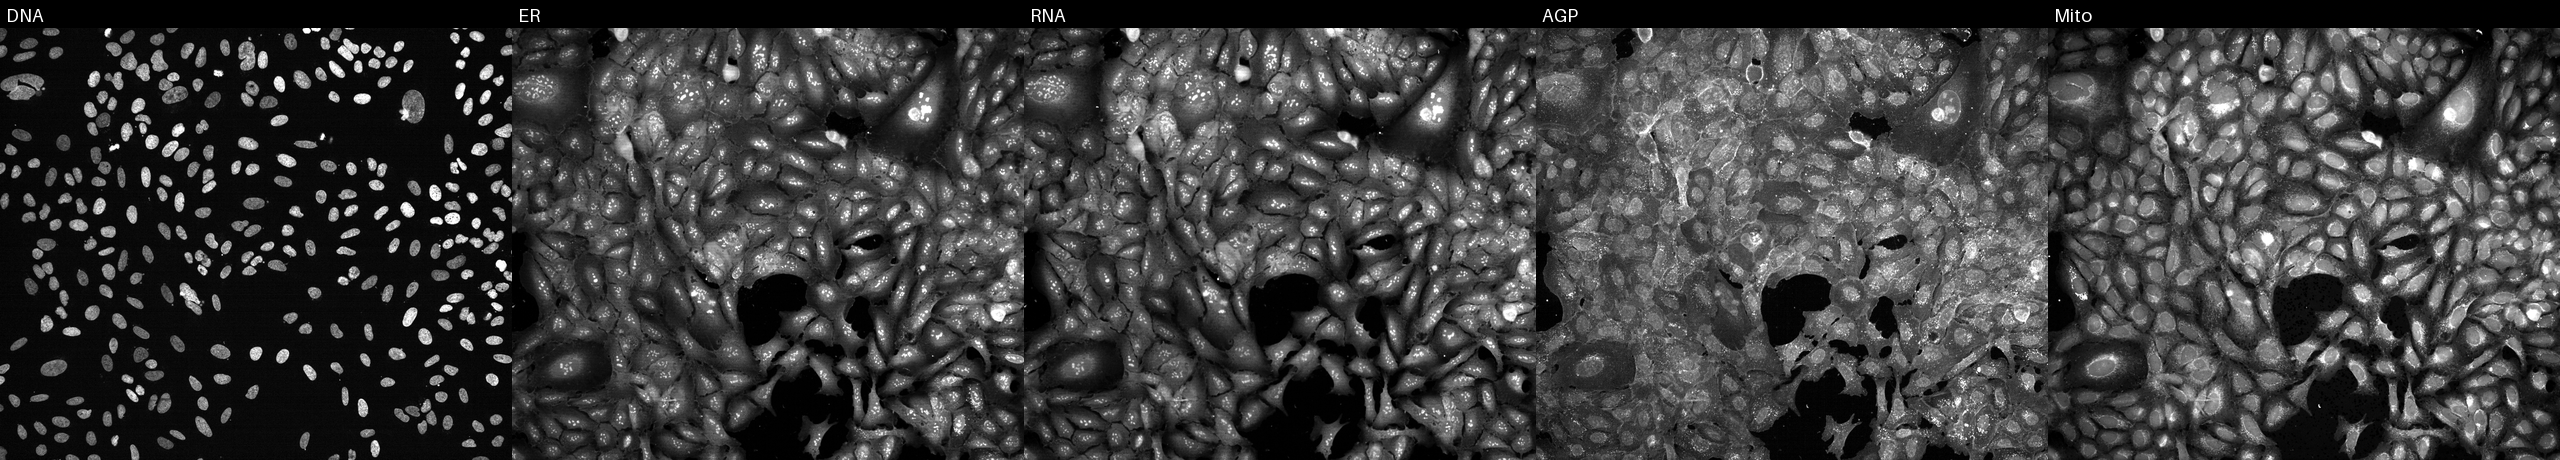
From left to right: DNA, ER, RNA, AGP, and Mito. U2OS osteosarcoma cells CRISPR-edited to disrupt ICT1 (JUMP id JCP2022_803314). Cell Painting assay, JUMP-CP dataset.